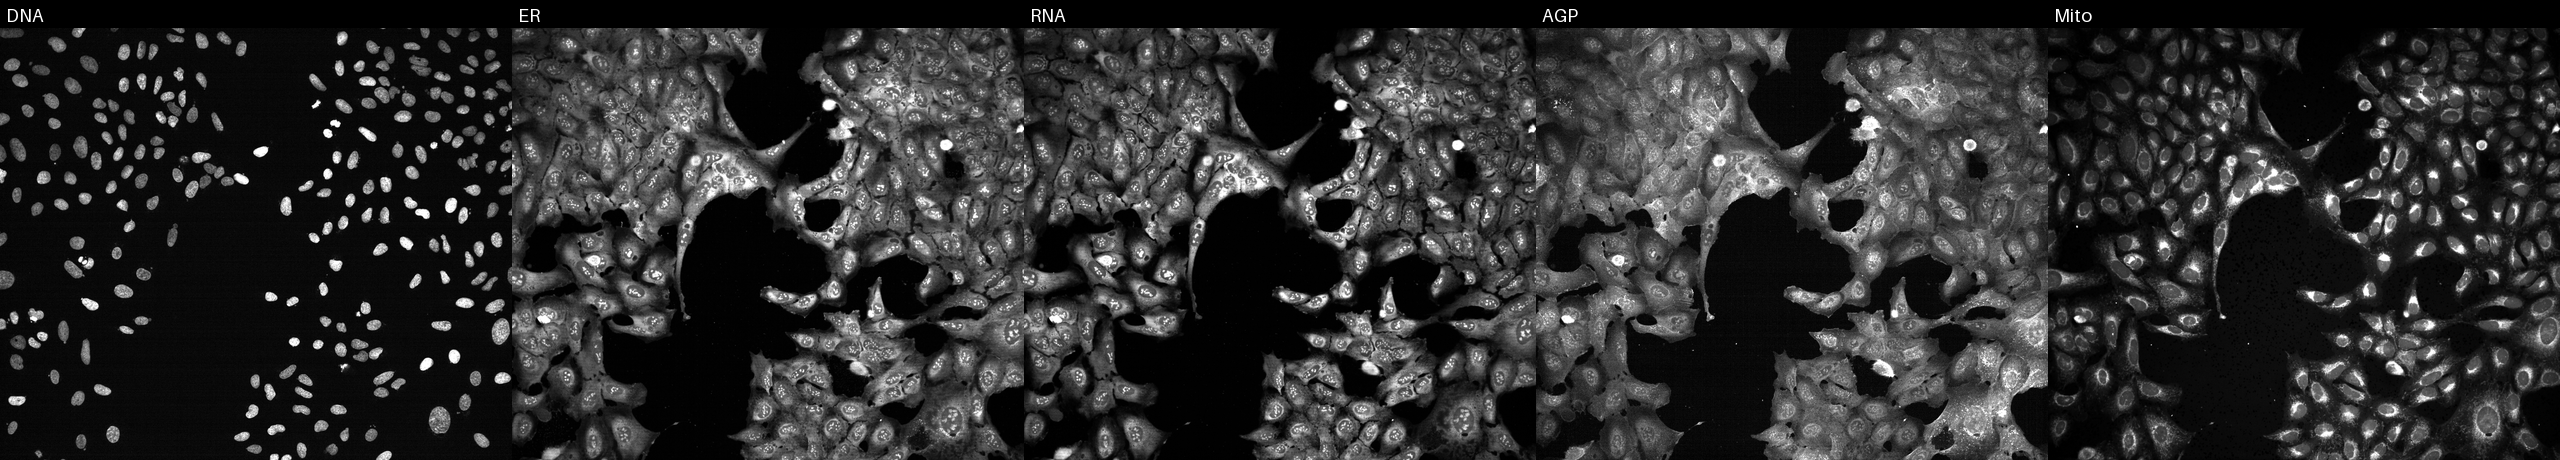
U2OS cells, Cell Painting assay, following CRISPR knockout of COQ6 (JUMP id JCP2022_801443). From left to right: DNA (nuclei); ER (endoplasmic reticulum); RNA (nucleoli and cytoplasmic RNA); AGP (actin cytoskeleton, Golgi, and plasma membrane); Mito (mitochondria). Each panel is percentile-stretched 16-bit fluorescence. Source 13, plate CP-CC9-R2-02, well M04.